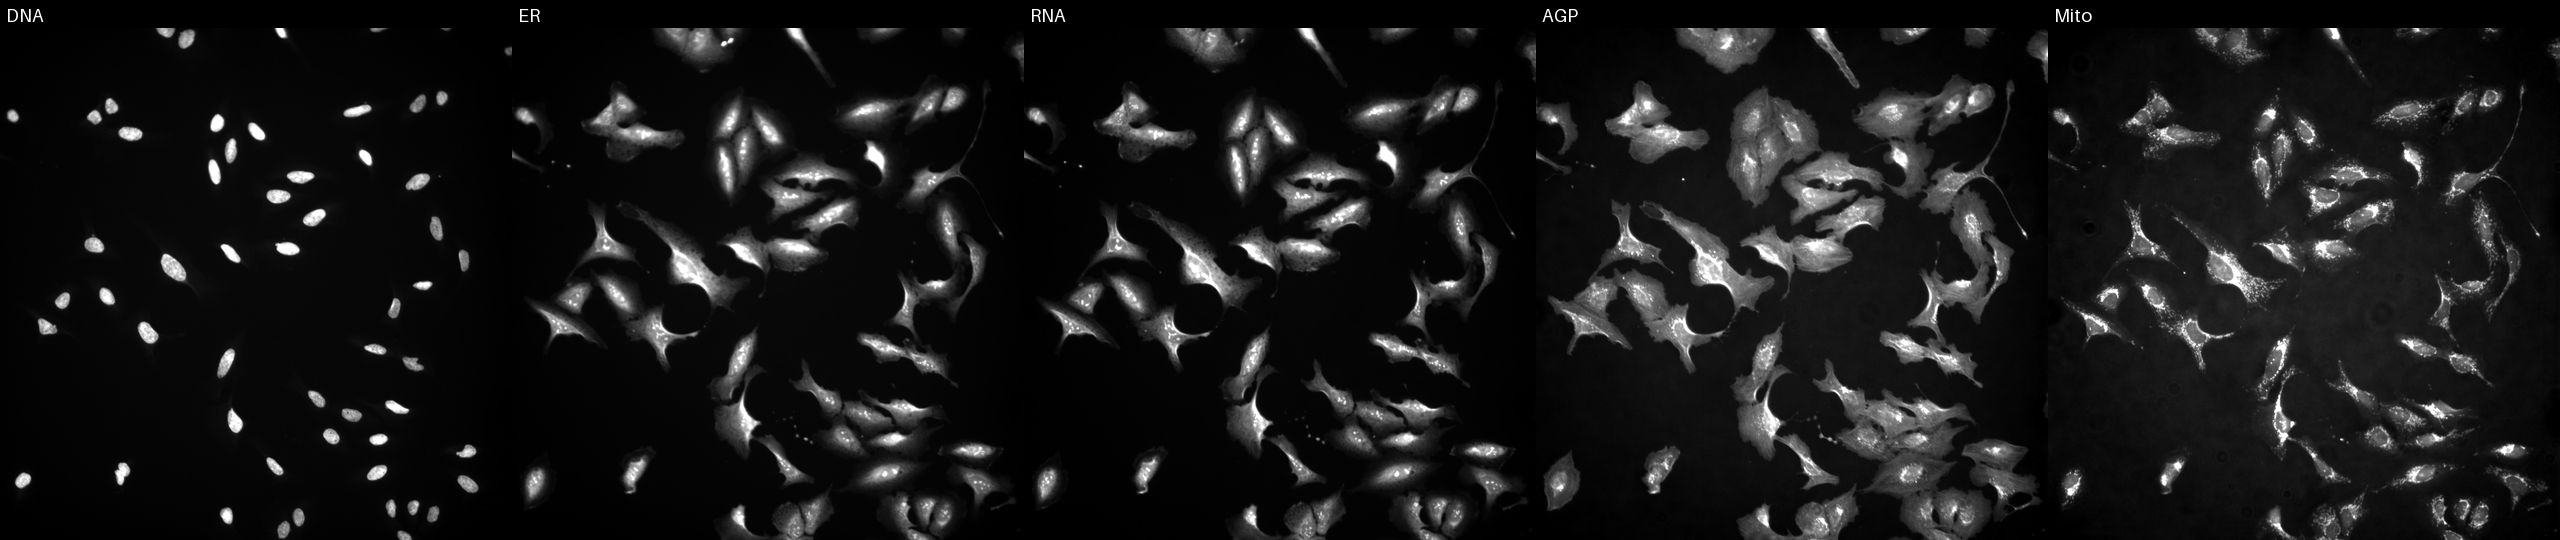
JUMP Cell Painting — ORF plate. U2OS cells expressing LUCIFERASE (ORF negative control). Channels (left→right): DNA (nuclei); ER (endoplasmic reticulum); RNA (nucleoli and cytoplasmic RNA); AGP (actin cytoskeleton, Golgi, and plasma membrane); Mito (mitochondria). Source 4, plate BR00117035, well D03.